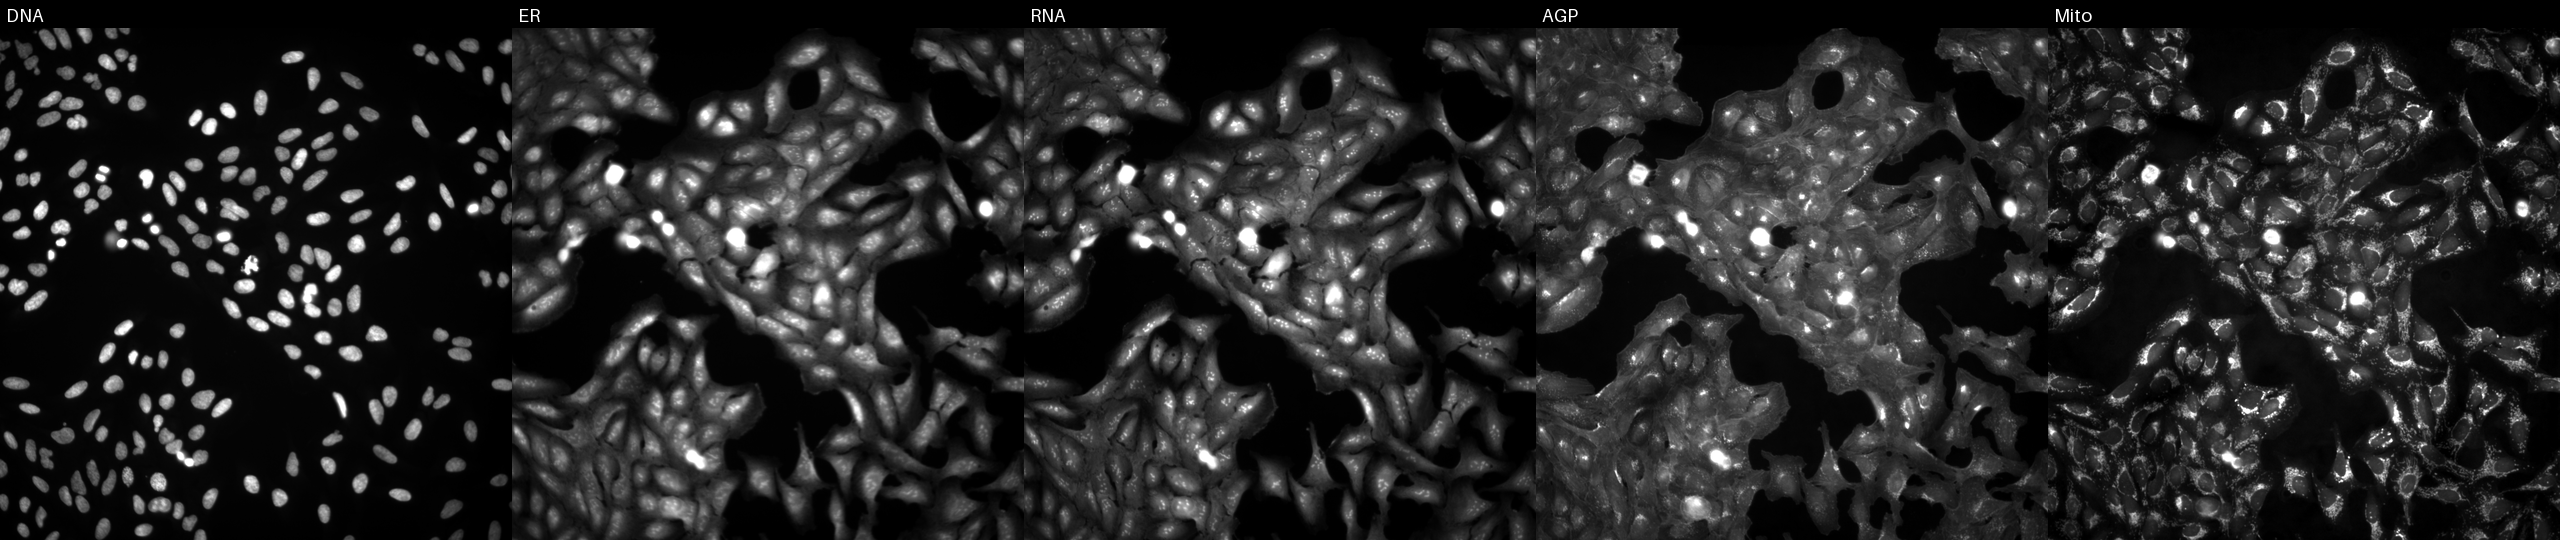
U2OS cells, Cell Painting assay, untreated (empty-well control) (JUMP id JCP2022_999999). The five panels, left to right, show DNA, ER, RNA, AGP, and Mito. Each panel is percentile-stretched 16-bit fluorescence.